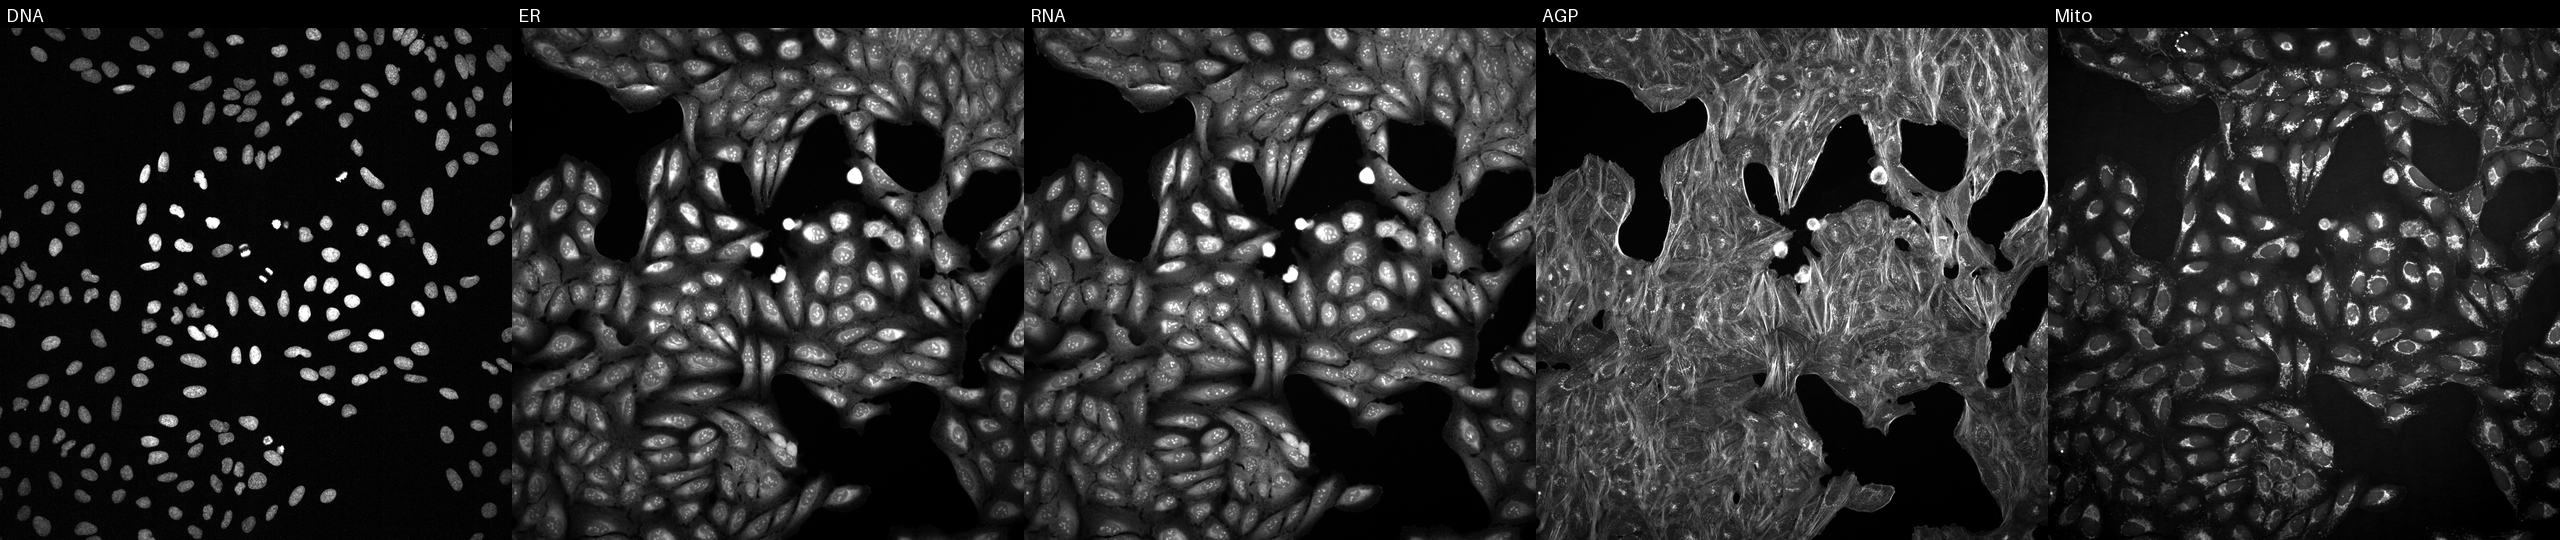
High-content fluorescence microscopy (Cell Painting). Cell line: U2OS. Perturbation: exposed to DMSO alone as a negative control. Channels (left→right): DNA, ER, RNA, AGP, and Mito. Source 2, plate 1053600674, well H09.